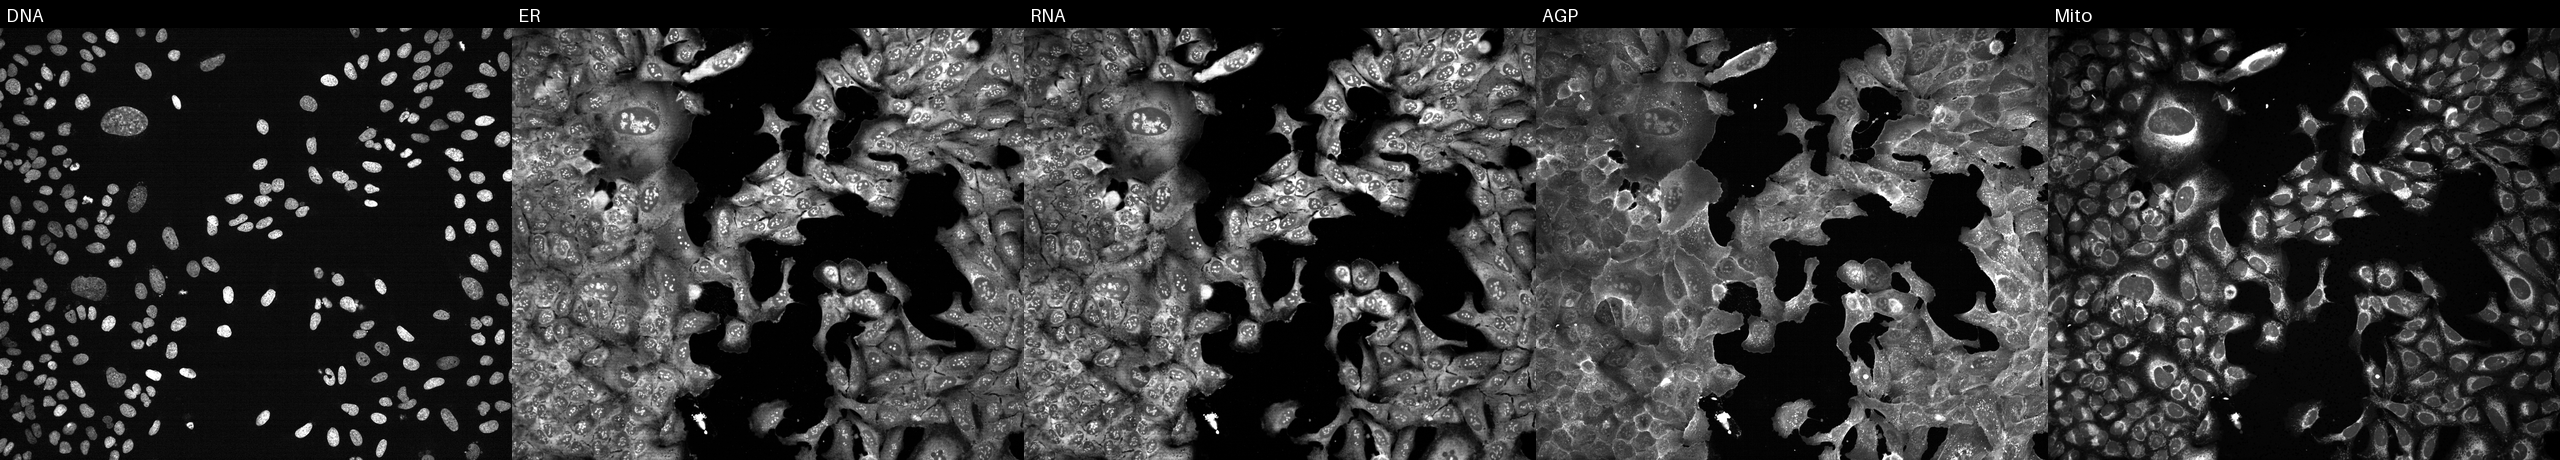
JUMP Cell Painting — CRISPR plate. U2OS cells with CAND1 knocked out by CRISPR. Panels show, left to right, DNA (nuclei); ER (endoplasmic reticulum); RNA (nucleoli and cytoplasmic RNA); AGP (actin cytoskeleton, Golgi, and plasma membrane); Mito (mitochondria). Source 13, plate CP-CC9-R6-19, well B16.